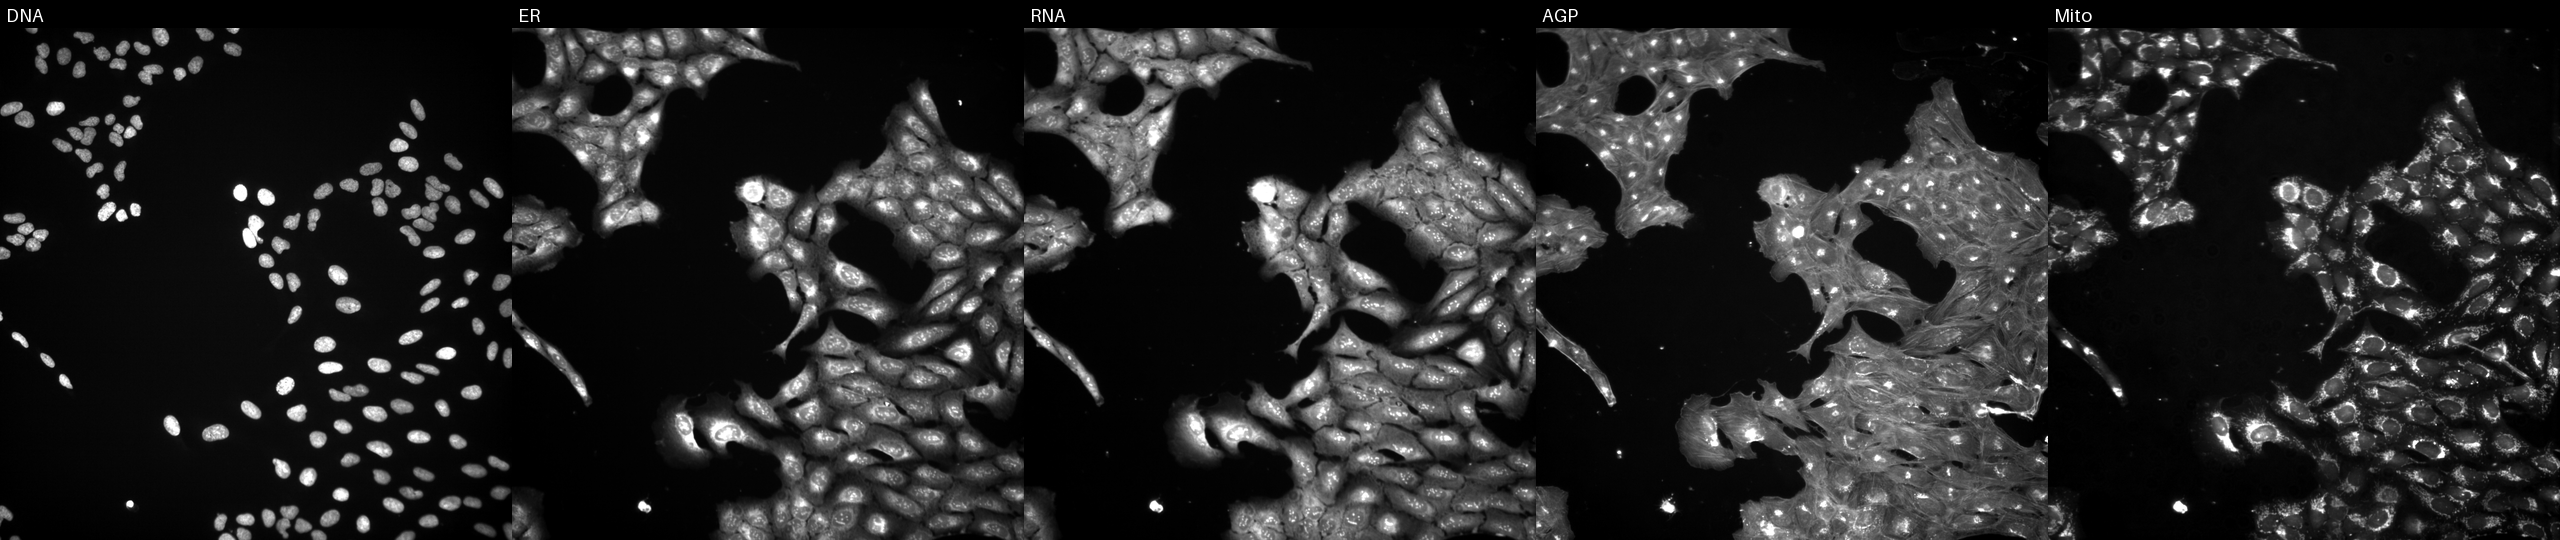
JUMP Cell Painting — TARGET2 plate. U2OS cells treated with DMSO vehicle only (negative control) (JUMP id JCP2022_033924). The five panels, left to right, show DNA (nuclei); ER (endoplasmic reticulum); RNA (nucleoli and cytoplasmic RNA); AGP (actin cytoskeleton, Golgi, and plasma membrane); Mito (mitochondria). Source 3, plate JCPQC052, well P11.